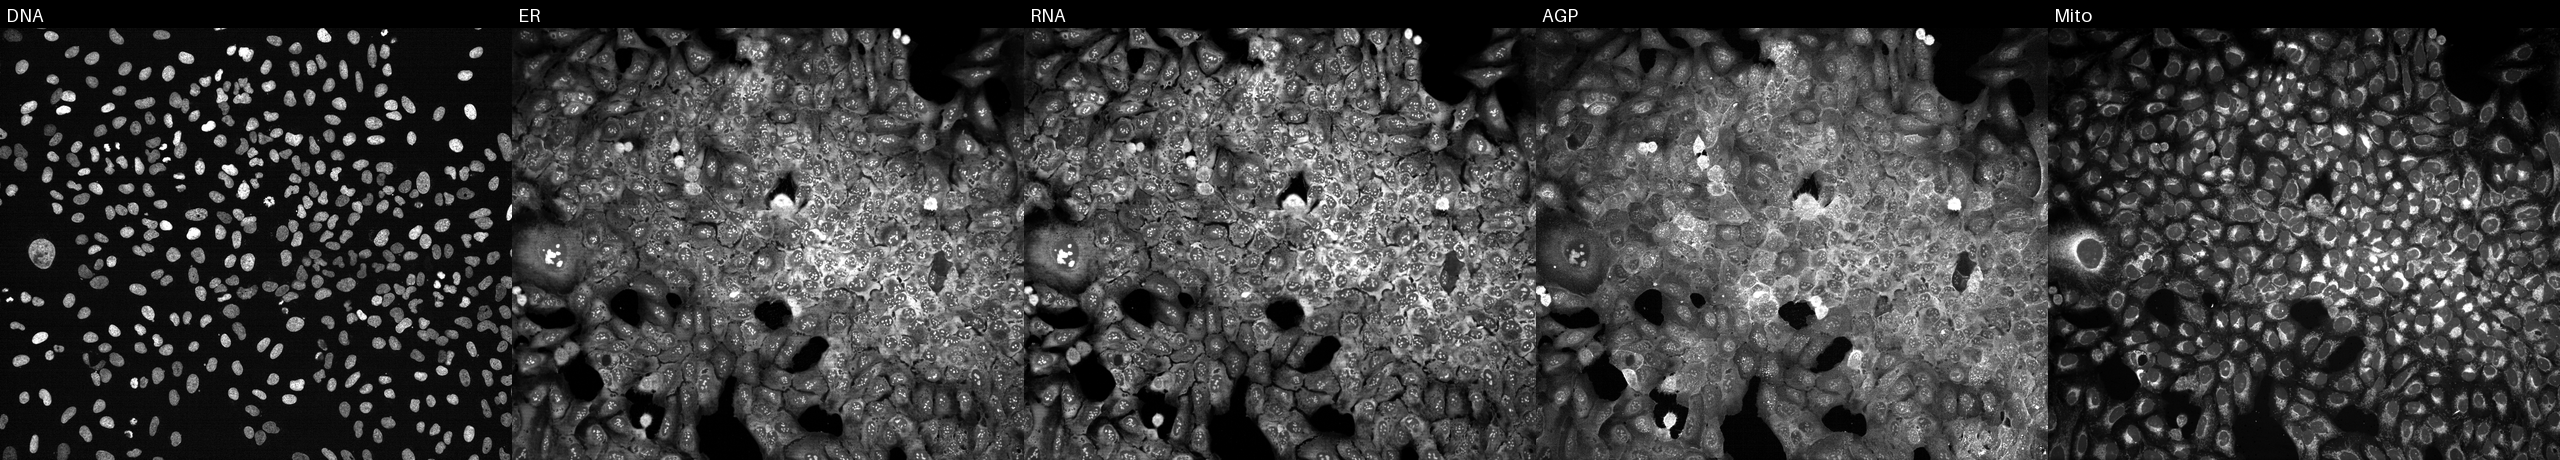
Five-channel Cell Painting image of U2OS cells with IYD knocked out by CRISPR. Channels (left→right): Hoechst 33342, concanavalin A, SYTO 14, phalloidin and WGA, MitoTracker.